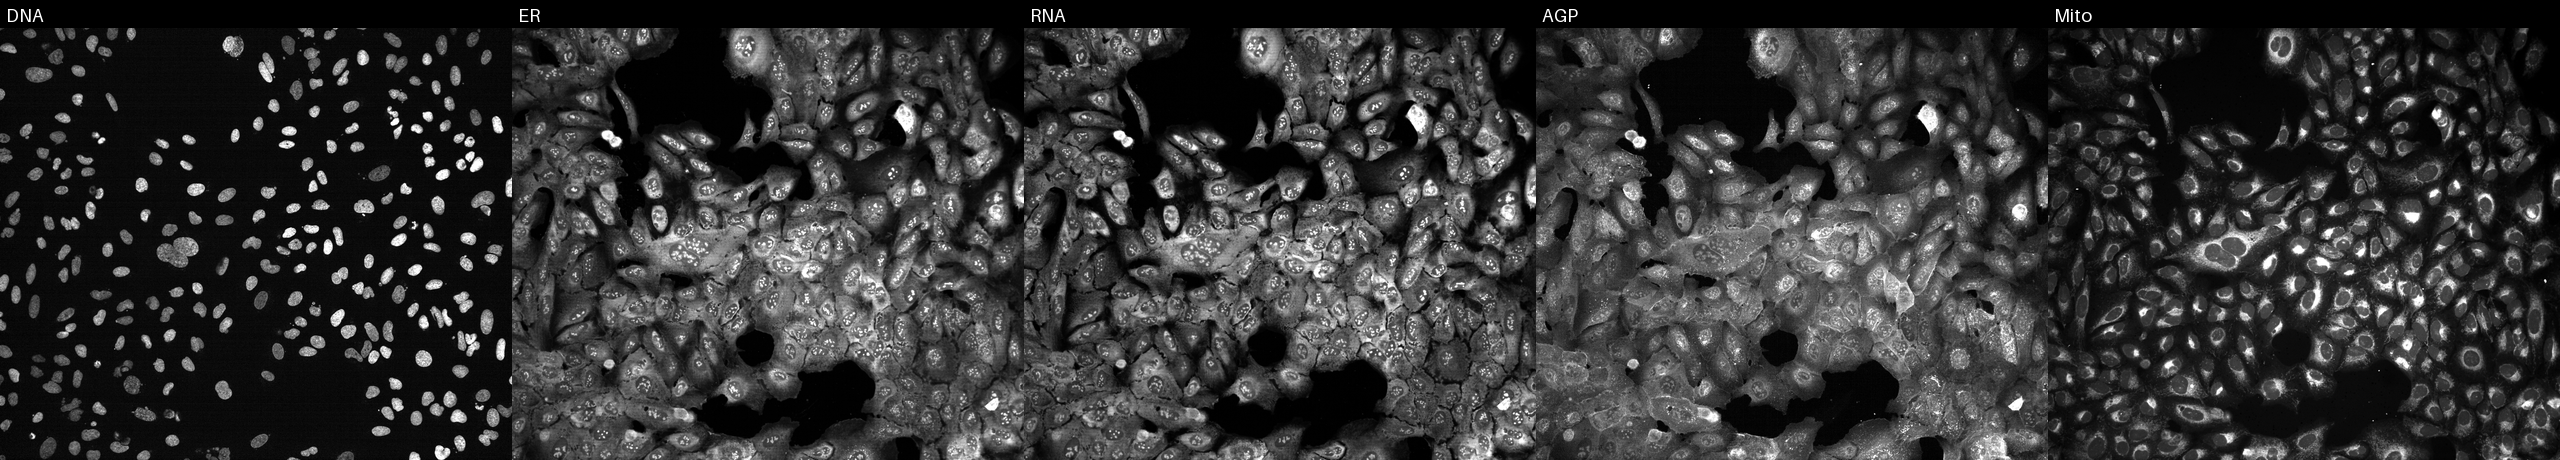
From left to right: Hoechst 33342, concanavalin A, SYTO 14, phalloidin and WGA, MitoTracker. U2OS osteosarcoma cells following CRISPR knockout of CD163L1 (JUMP id JCP2022_801147). Cell Painting assay, JUMP-CP dataset.